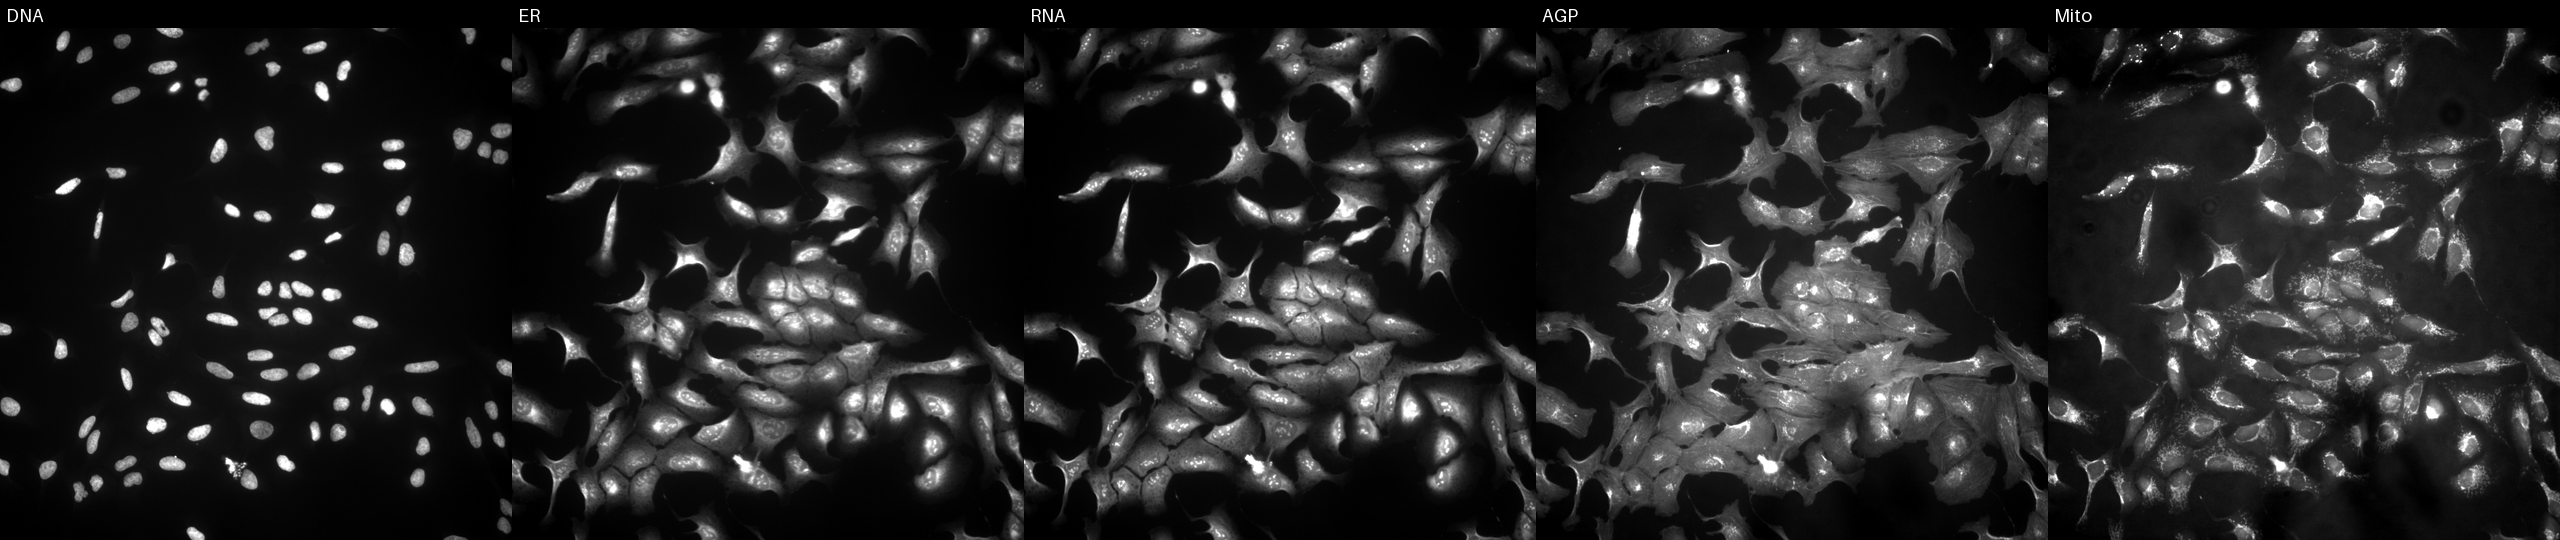
JUMP Cell Painting — ORF plate. U2OS cells with ZDHHC6 overexpressed (ORF) (JUMP id JCP2022_911633). Panels show, left to right, DNA (nuclei); ER (endoplasmic reticulum); RNA (nucleoli and cytoplasmic RNA); AGP (actin cytoskeleton, Golgi, and plasma membrane); Mito (mitochondria).